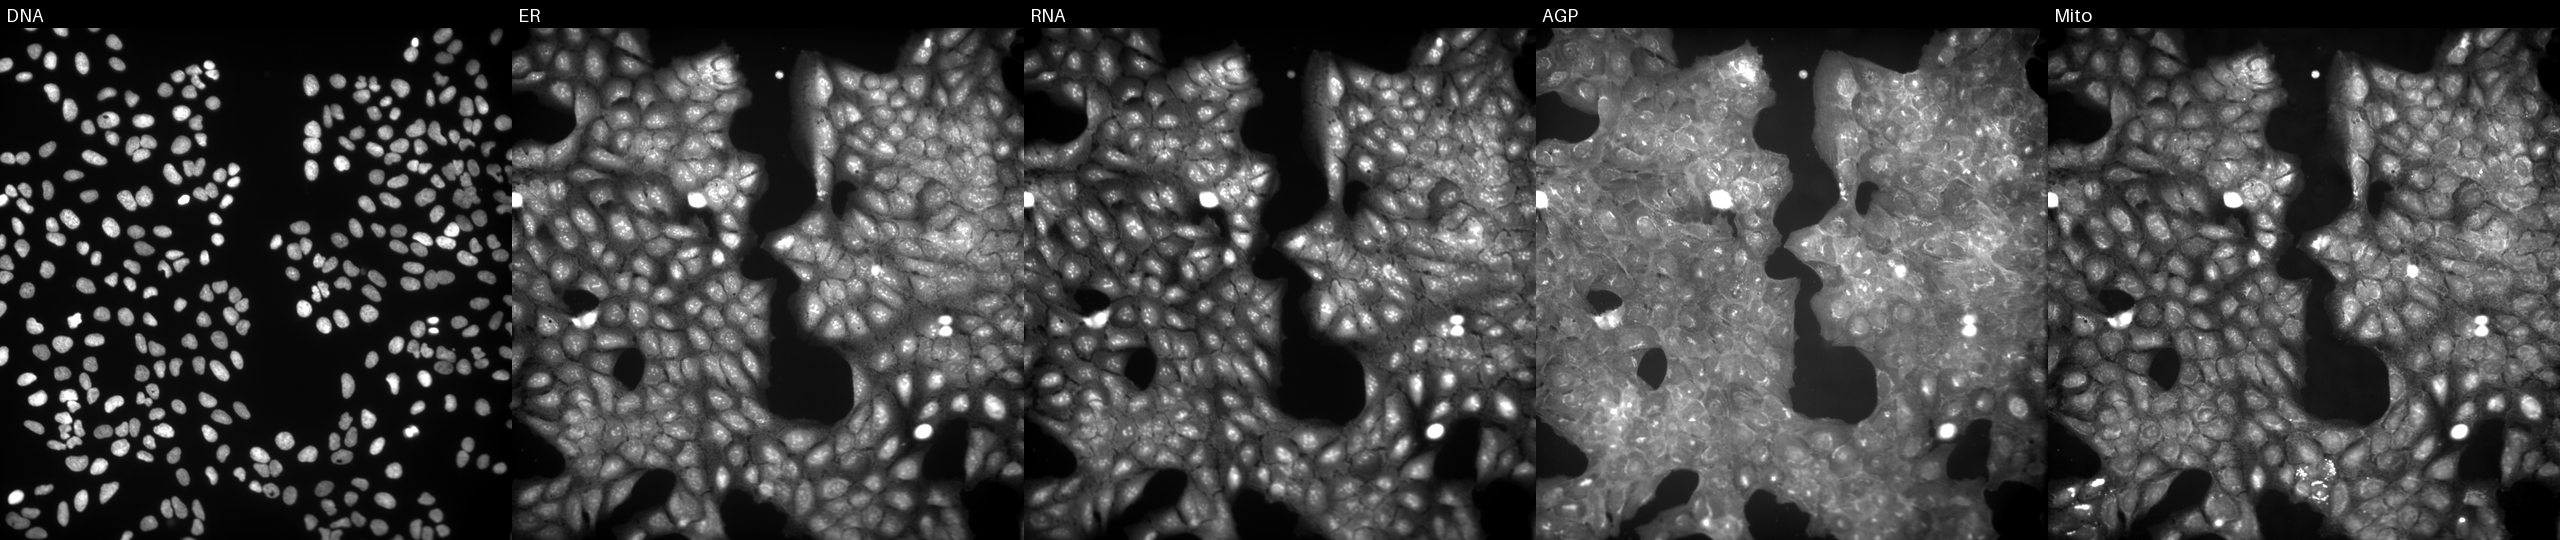
This image strip shows the five Cell Painting channels for a single field of U2OS cells perturbed with a small-molecule compound (JUMP id JCP2022_018794). Channels (left→right): DNA, ER, RNA, AGP, and Mito. Source 9, plate GR00003382, well AB27.